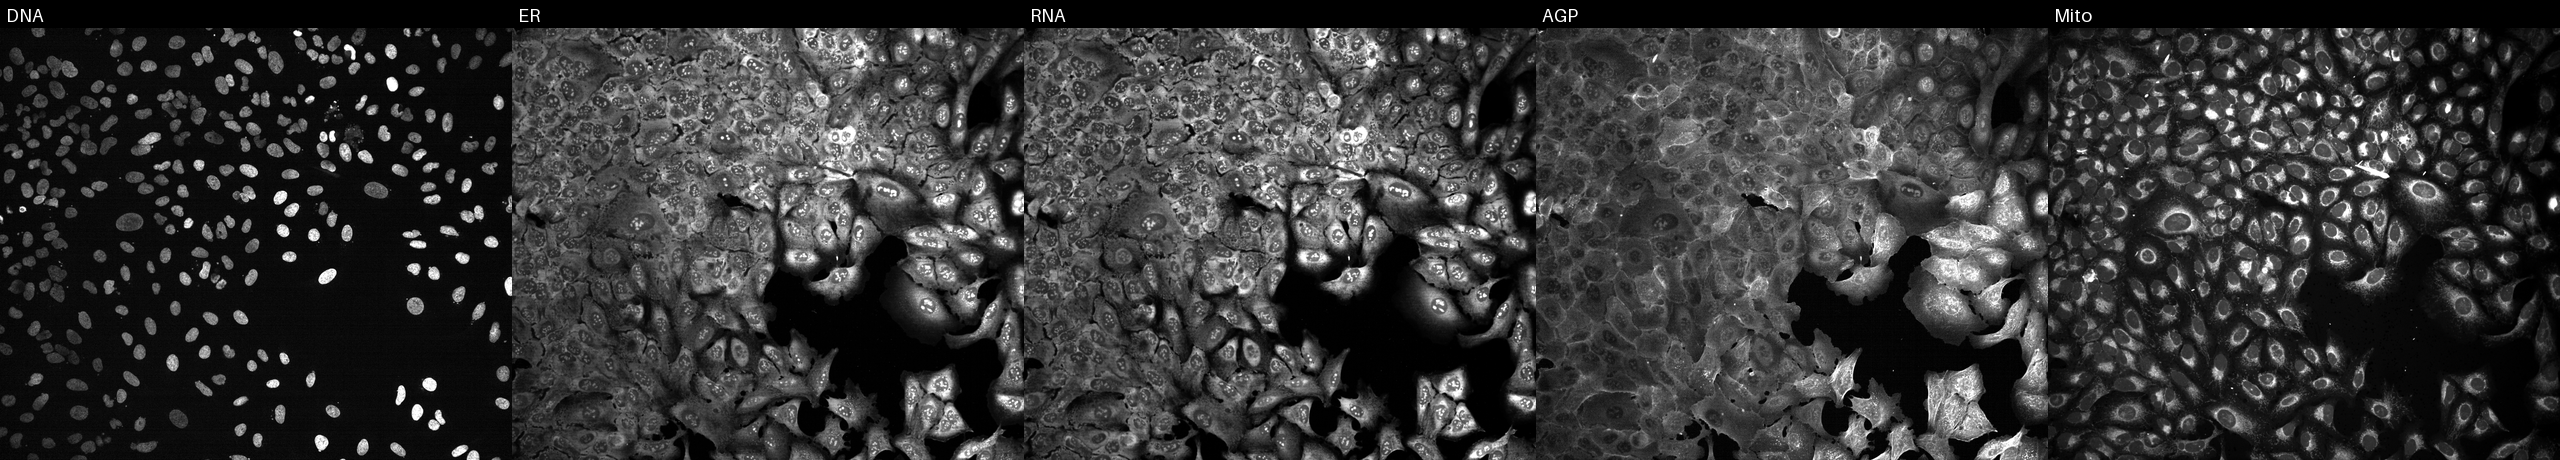
This image strip shows the five Cell Painting channels for a single field of U2OS cells with EXT2 knocked out by CRISPR (JUMP id JCP2022_802216). The five panels, left to right, show DNA, ER, RNA, AGP, and Mito.